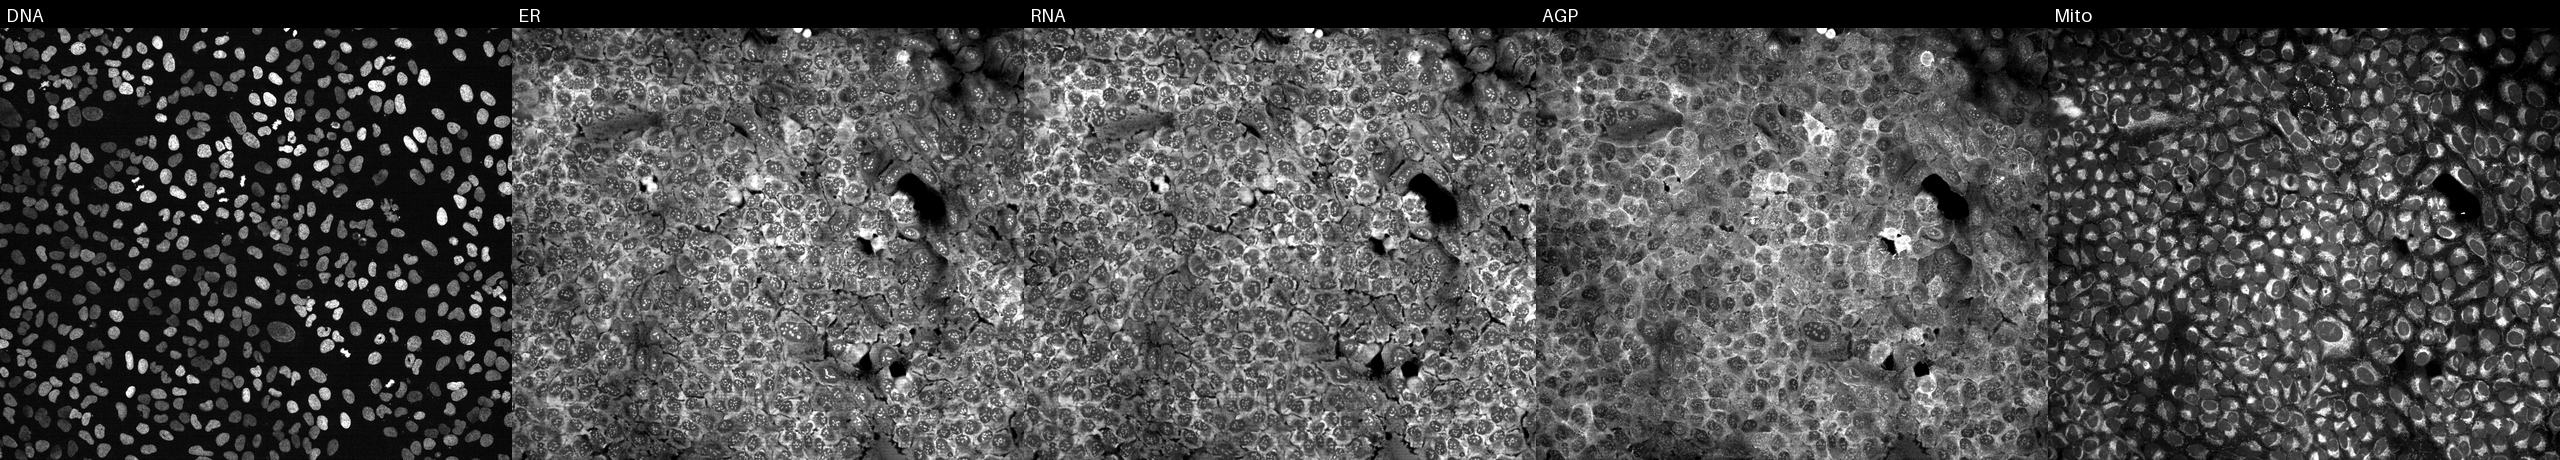
U2OS cells, Cell Painting assay, with PLSCR4 knocked out by CRISPR. Panels show, left to right, Hoechst 33342, concanavalin A, SYTO 14, phalloidin and WGA, MitoTracker. Each panel is percentile-stretched 16-bit fluorescence. Source 13, plate CP-CC9-R4-03, well H12.